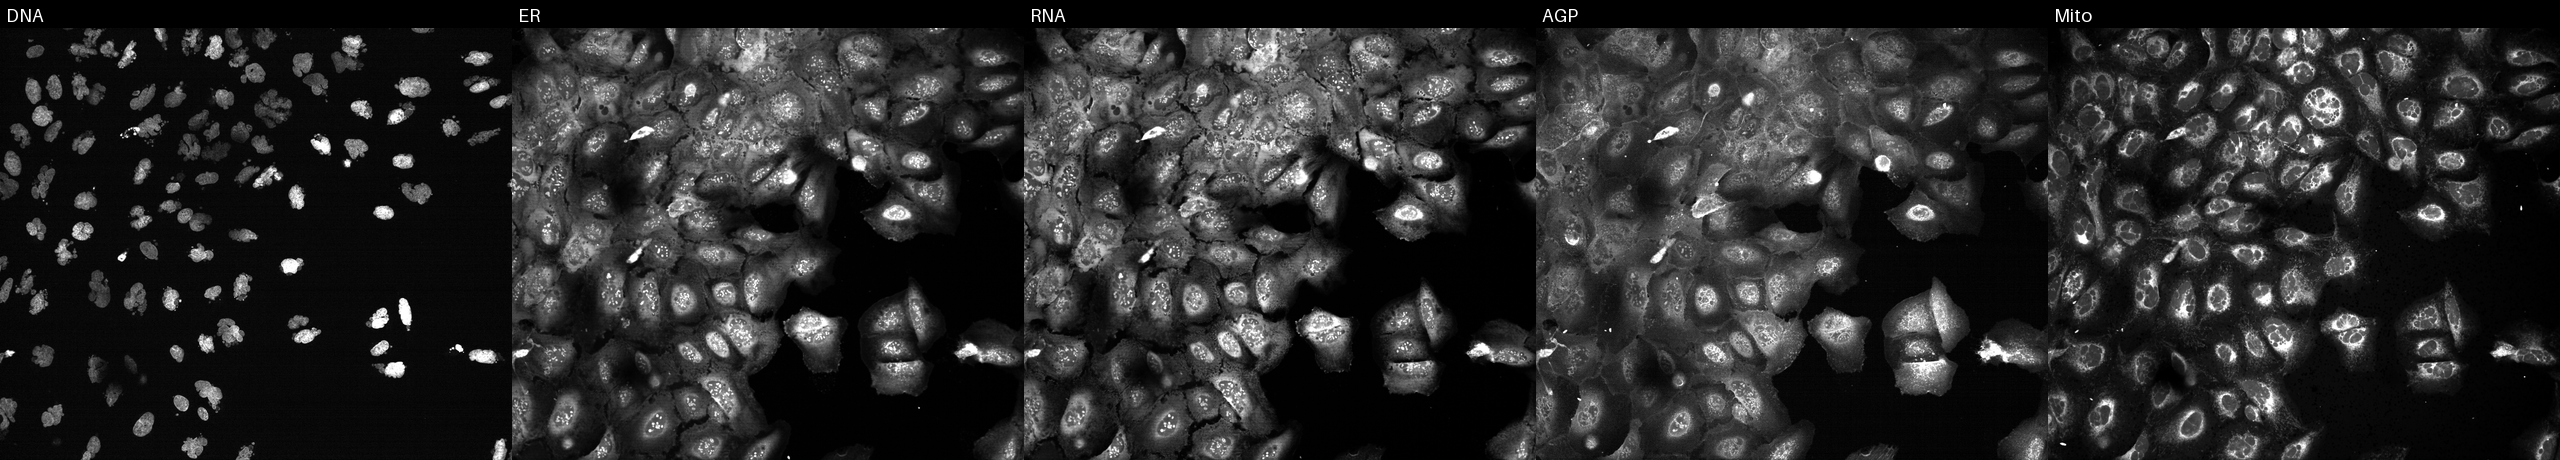
JUMP Cell Painting — CRISPR plate. U2OS cells treated with AMG900 (positive-control compound) (JUMP id JCP2022_037716). From left to right: DNA (nuclei); ER (endoplasmic reticulum); RNA (nucleoli and cytoplasmic RNA); AGP (actin cytoskeleton, Golgi, and plasma membrane); Mito (mitochondria).